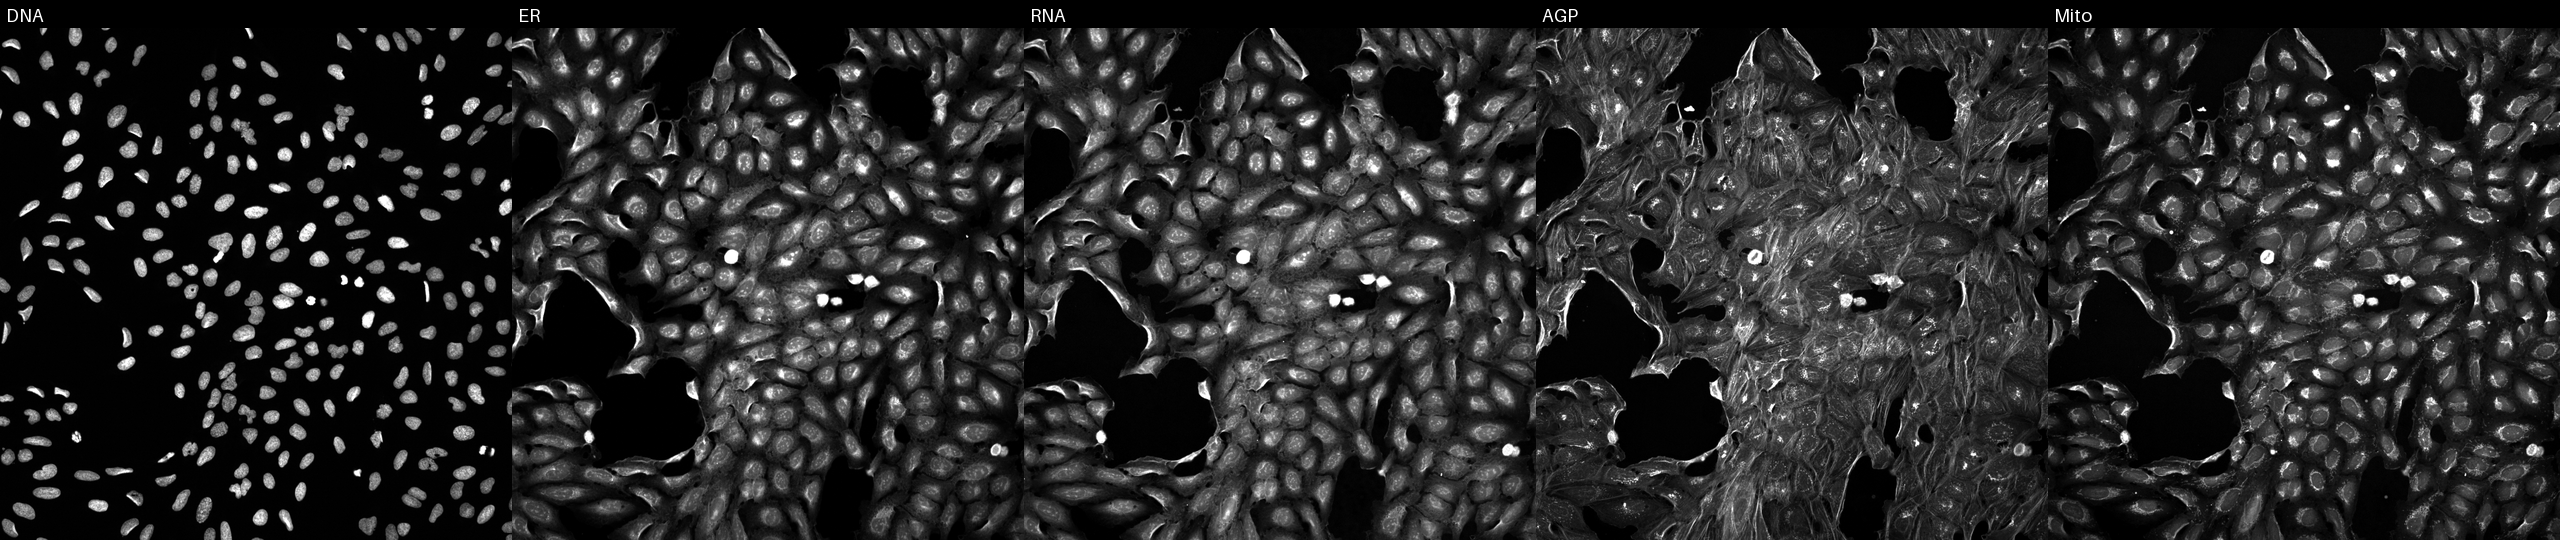
U2OS cells, Cell Painting assay, treated with a small-molecule compound (InChIKey RIJLVEAXPNLDTC-UHFFFAOYSA-N) (JUMP id JCP2022_078581). Channels (left→right): DNA (nuclei); ER (endoplasmic reticulum); RNA (nucleoli and cytoplasmic RNA); AGP (actin cytoskeleton, Golgi, and plasma membrane); Mito (mitochondria). Each panel is percentile-stretched 16-bit fluorescence.